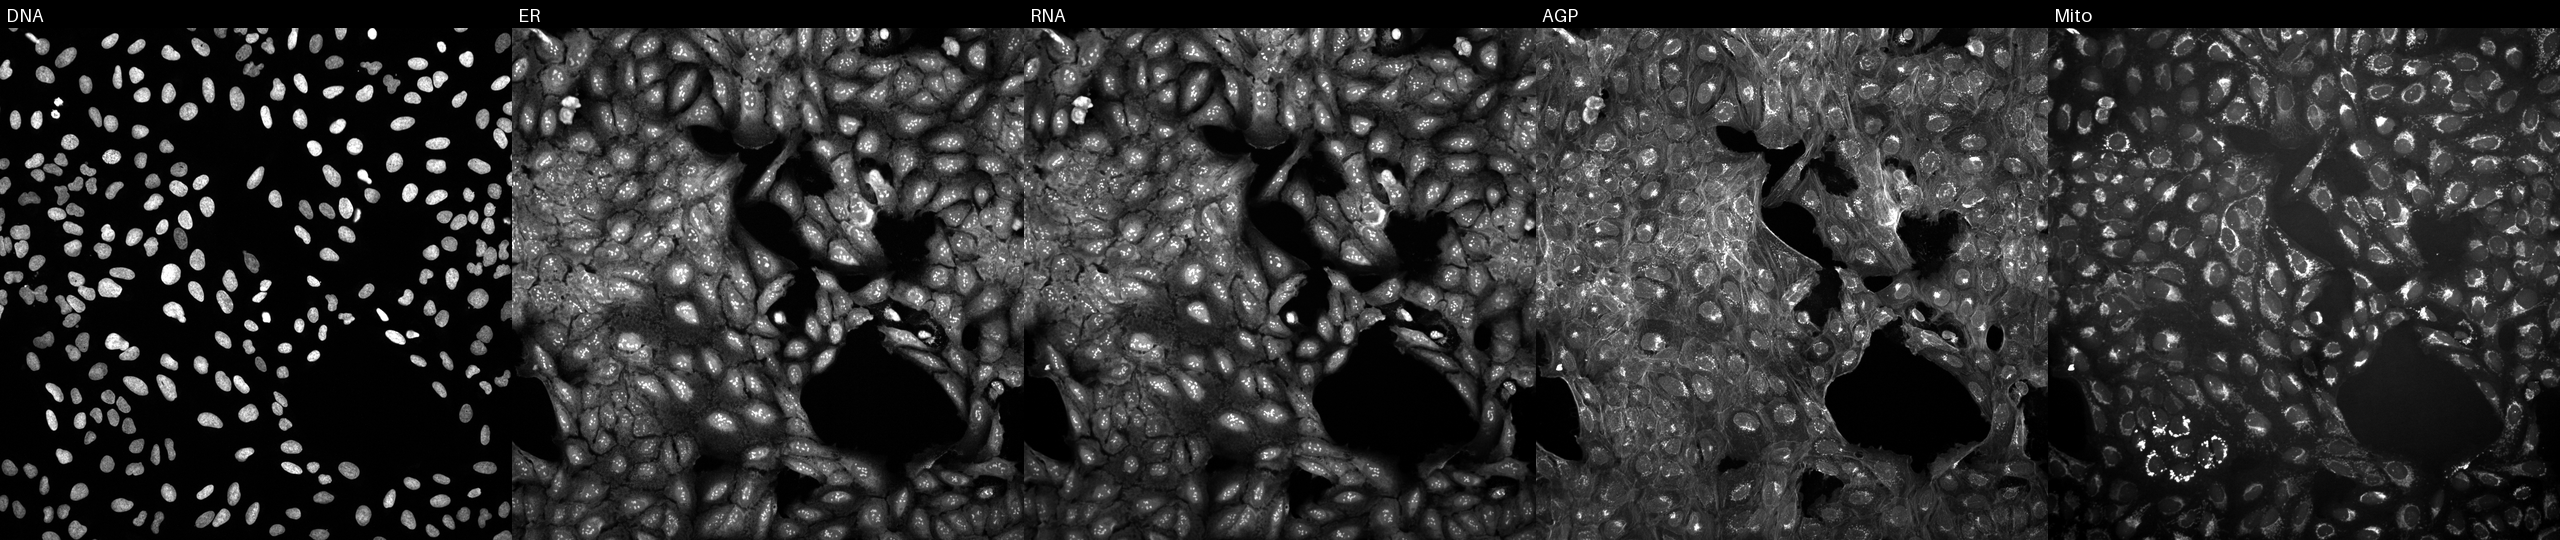
High-content fluorescence microscopy (Cell Painting). Cell line: U2OS. Perturbation: in an empty control well (no perturbation) (JUMP id JCP2022_999999). From left to right: DNA (nuclei); ER (endoplasmic reticulum); RNA (nucleoli and cytoplasmic RNA); AGP (actin cytoskeleton, Golgi, and plasma membrane); Mito (mitochondria). Source 10, plate Dest210531-152149, well E05.